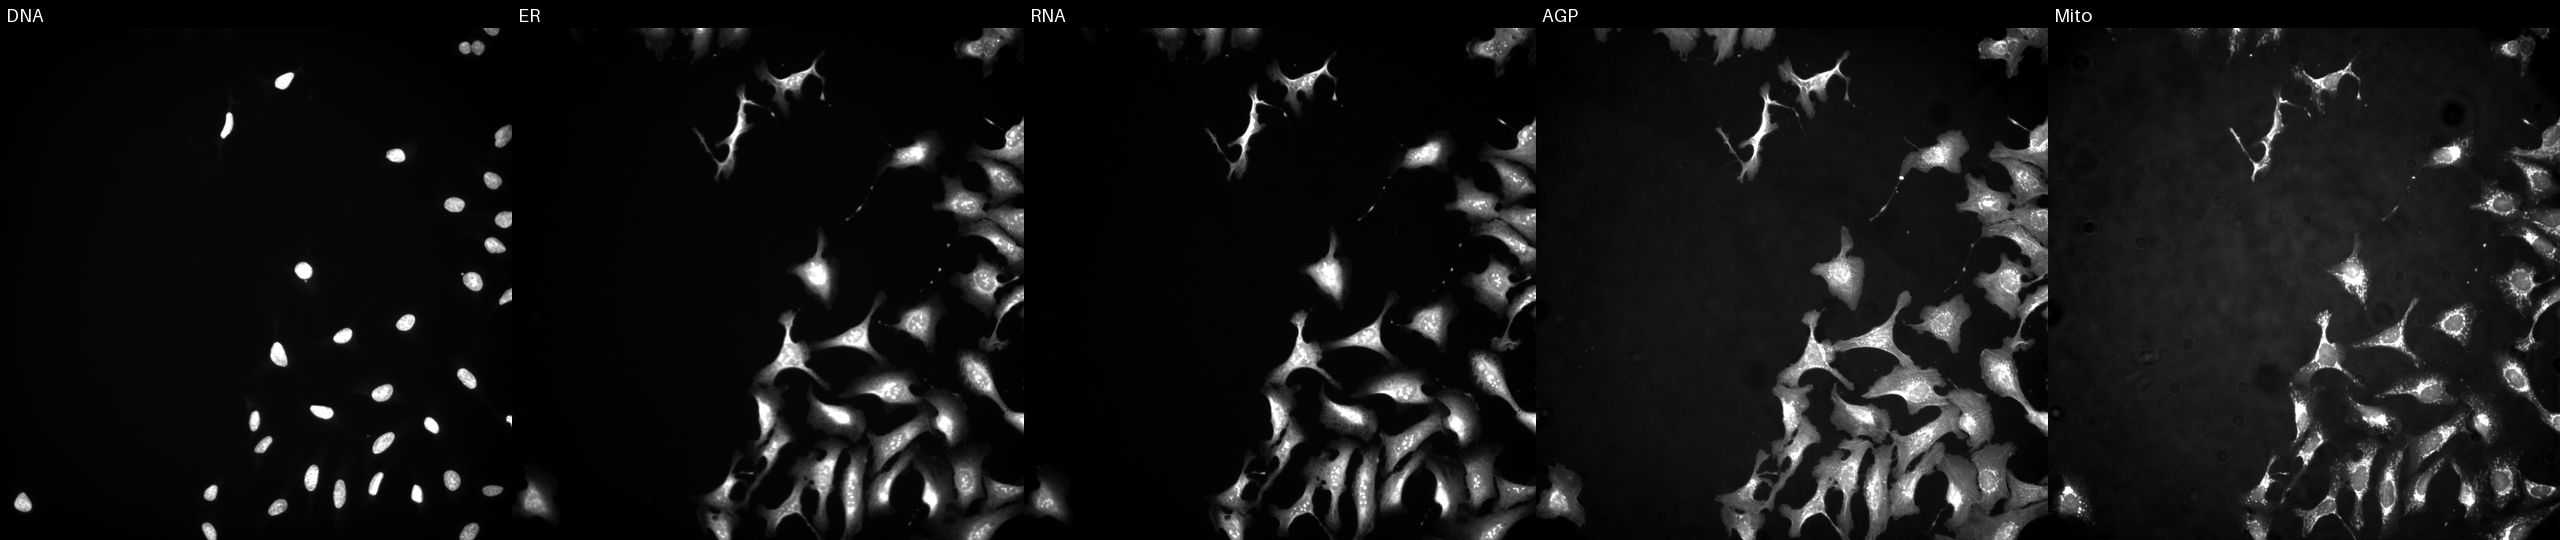
U2OS cells, Cell Painting assay, with RPL35 overexpressed (ORF) (JUMP id JCP2022_902483). Channels (left→right): Hoechst 33342, concanavalin A, SYTO 14, phalloidin and WGA, MitoTracker. Each panel is percentile-stretched 16-bit fluorescence.